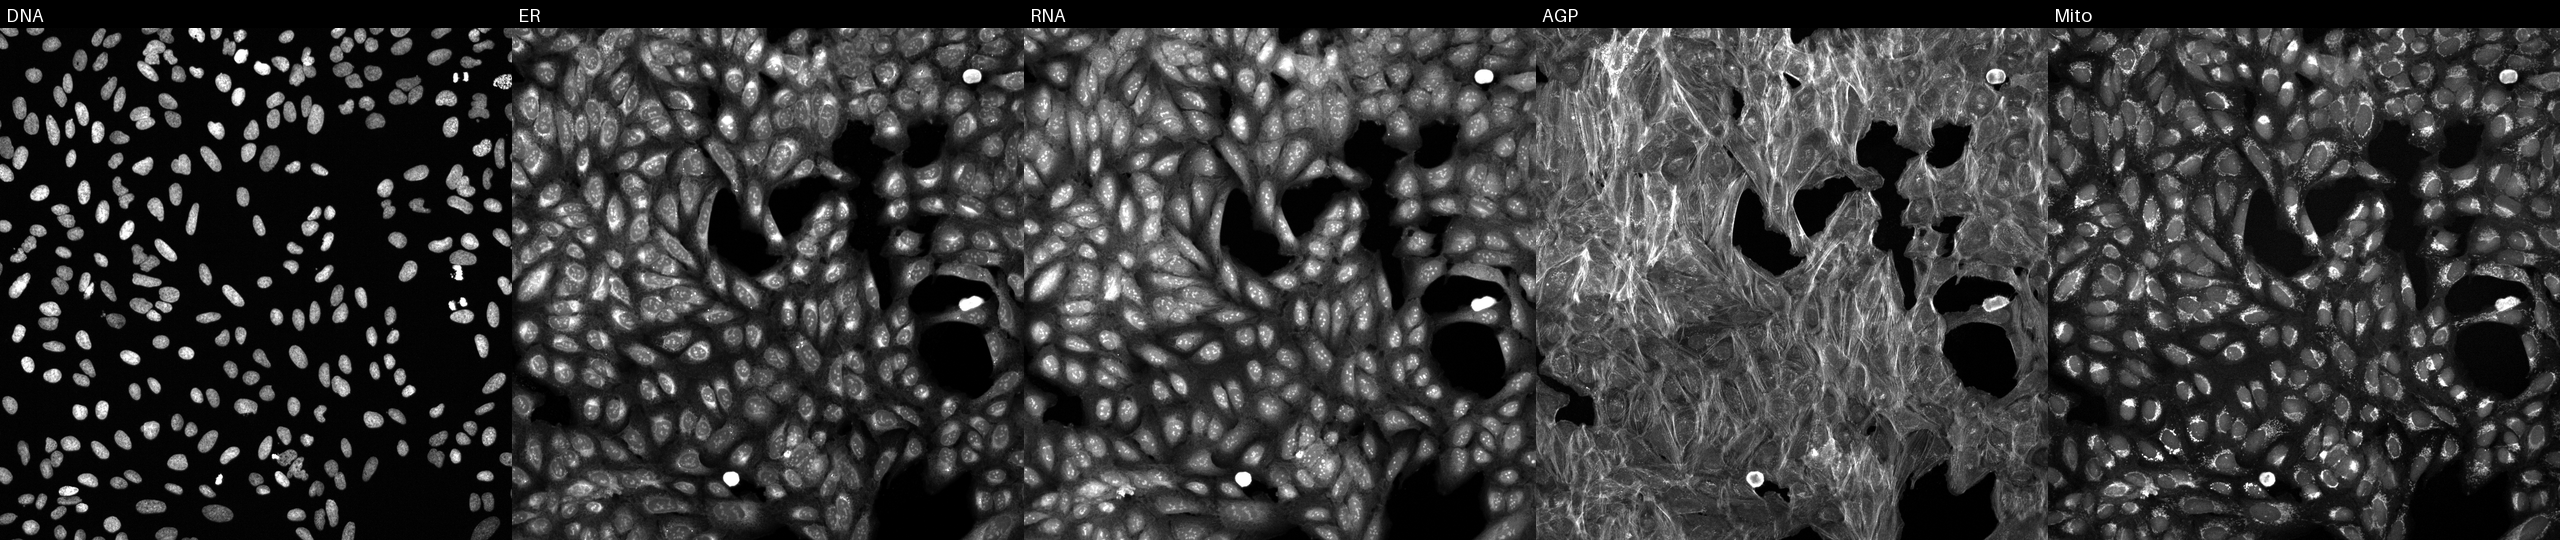
High-content fluorescence microscopy (Cell Painting). Cell line: U2OS. Perturbation: exposed to DMSO alone as a negative control. Channels (left→right): DNA (nuclei); ER (endoplasmic reticulum); RNA (nucleoli and cytoplasmic RNA); AGP (actin cytoskeleton, Golgi, and plasma membrane); Mito (mitochondria).